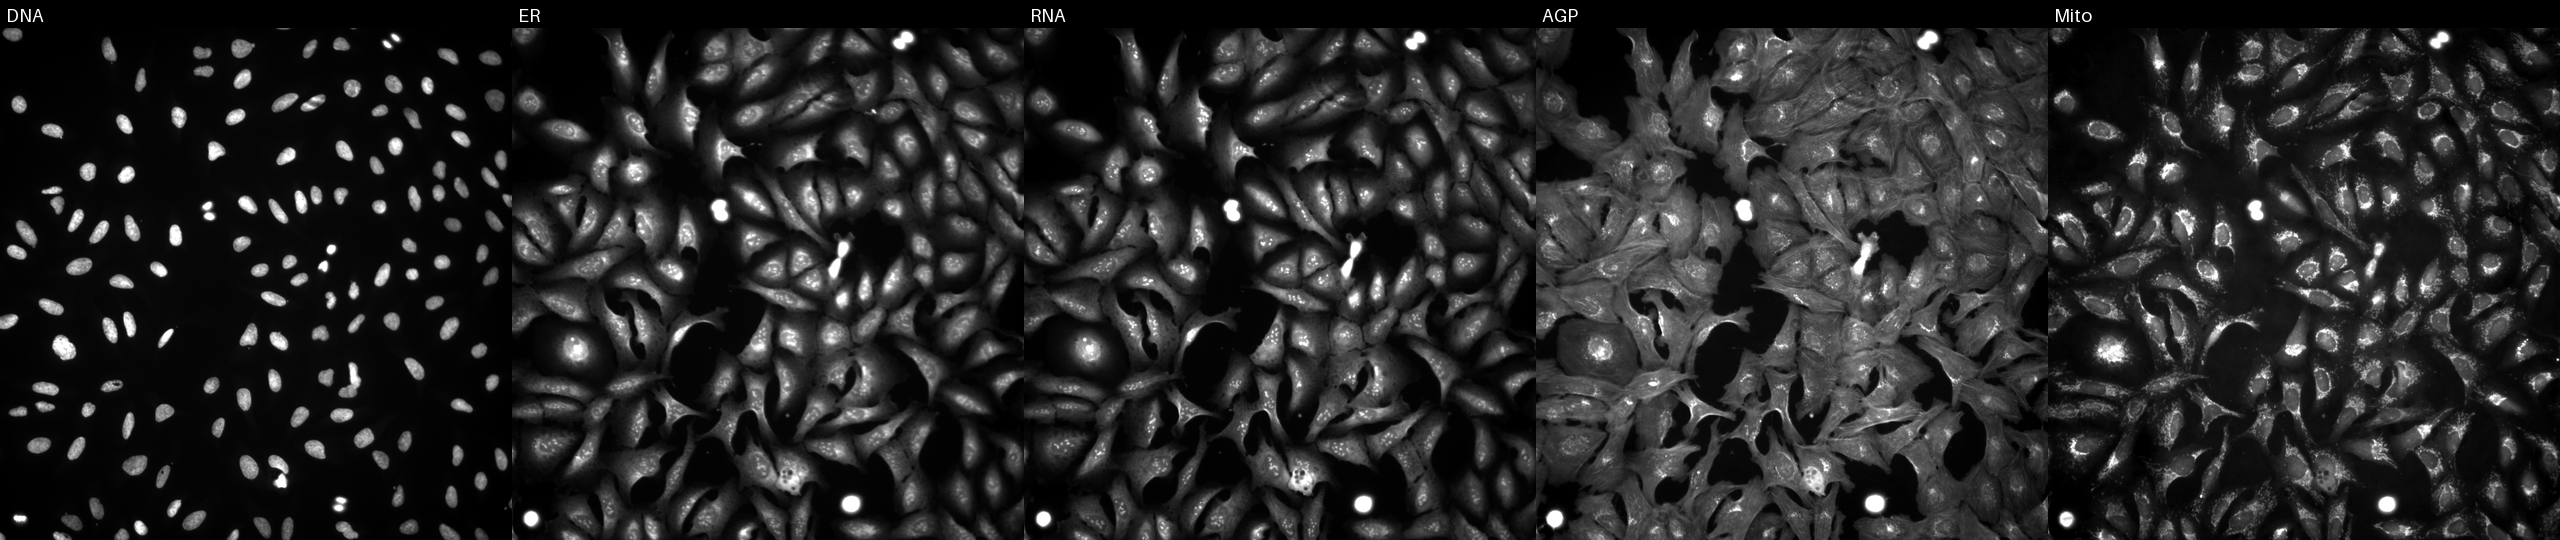
This image strip shows the five Cell Painting channels for a single field of U2OS cells untreated (empty-well control). The five panels, left to right, show DNA (nuclei); ER (endoplasmic reticulum); RNA (nucleoli and cytoplasmic RNA); AGP (actin cytoskeleton, Golgi, and plasma membrane); Mito (mitochondria). Source 4, plate BR00124784, well P21.